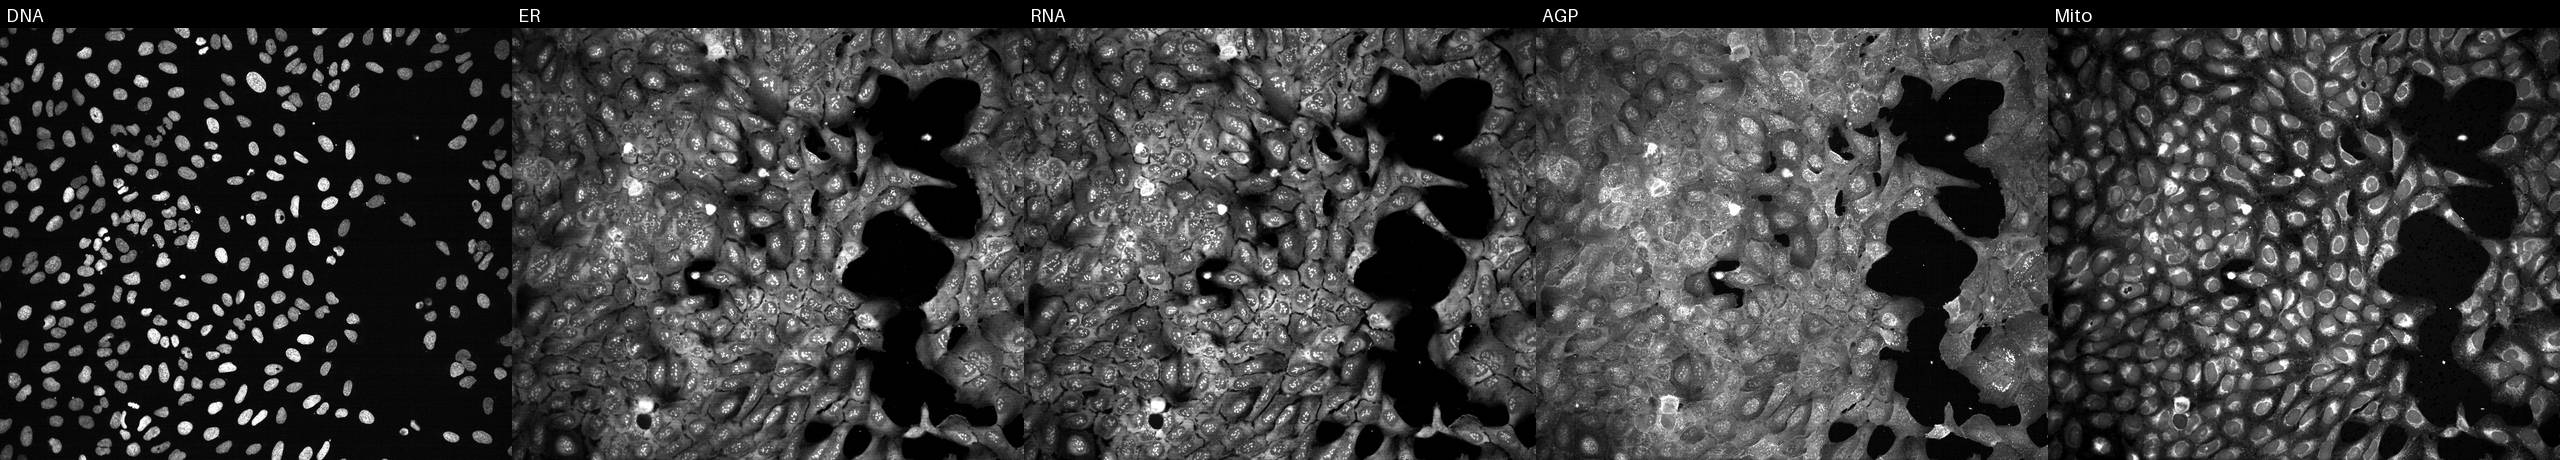
The five panels, left to right, show DNA (nuclei); ER (endoplasmic reticulum); RNA (nucleoli and cytoplasmic RNA); AGP (actin cytoskeleton, Golgi, and plasma membrane); Mito (mitochondria). U2OS osteosarcoma cells following CRISPR knockout of ADA (JUMP id JCP2022_800163). Cell Painting assay, JUMP-CP dataset. Source 13, plate CP-CC9-R5-01, well E21.